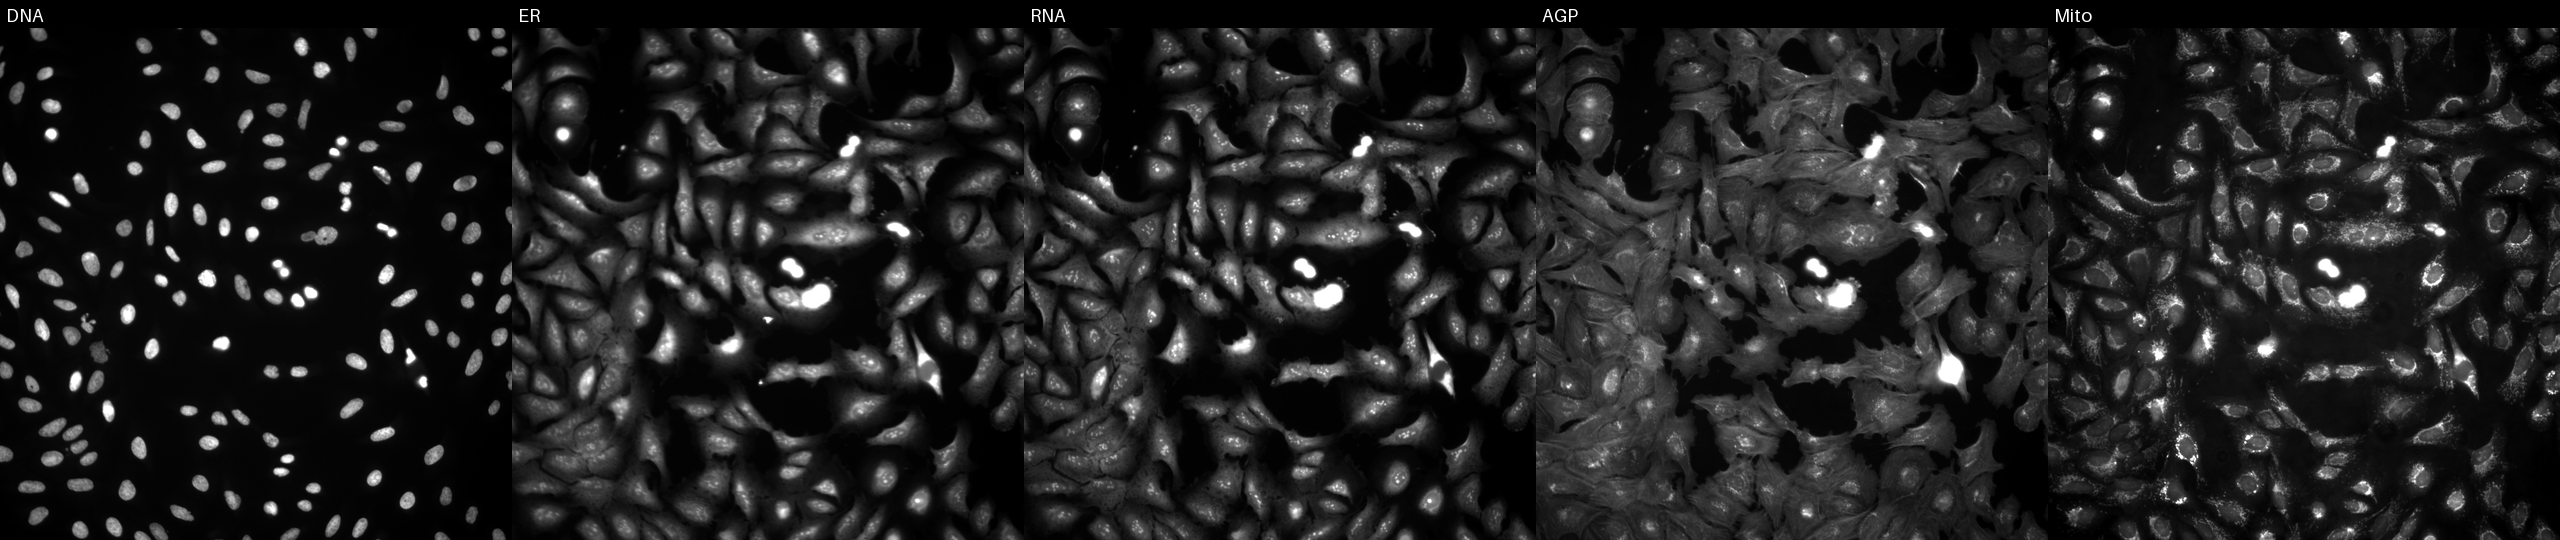
High-content fluorescence microscopy (Cell Painting). Cell line: U2OS. Perturbation: transduced with an ORF construct for GNLY (JUMP id JCP2022_902318). From left to right: Hoechst 33342, concanavalin A, SYTO 14, phalloidin and WGA, MitoTracker. Source 4, plate BR00124784, well P04.